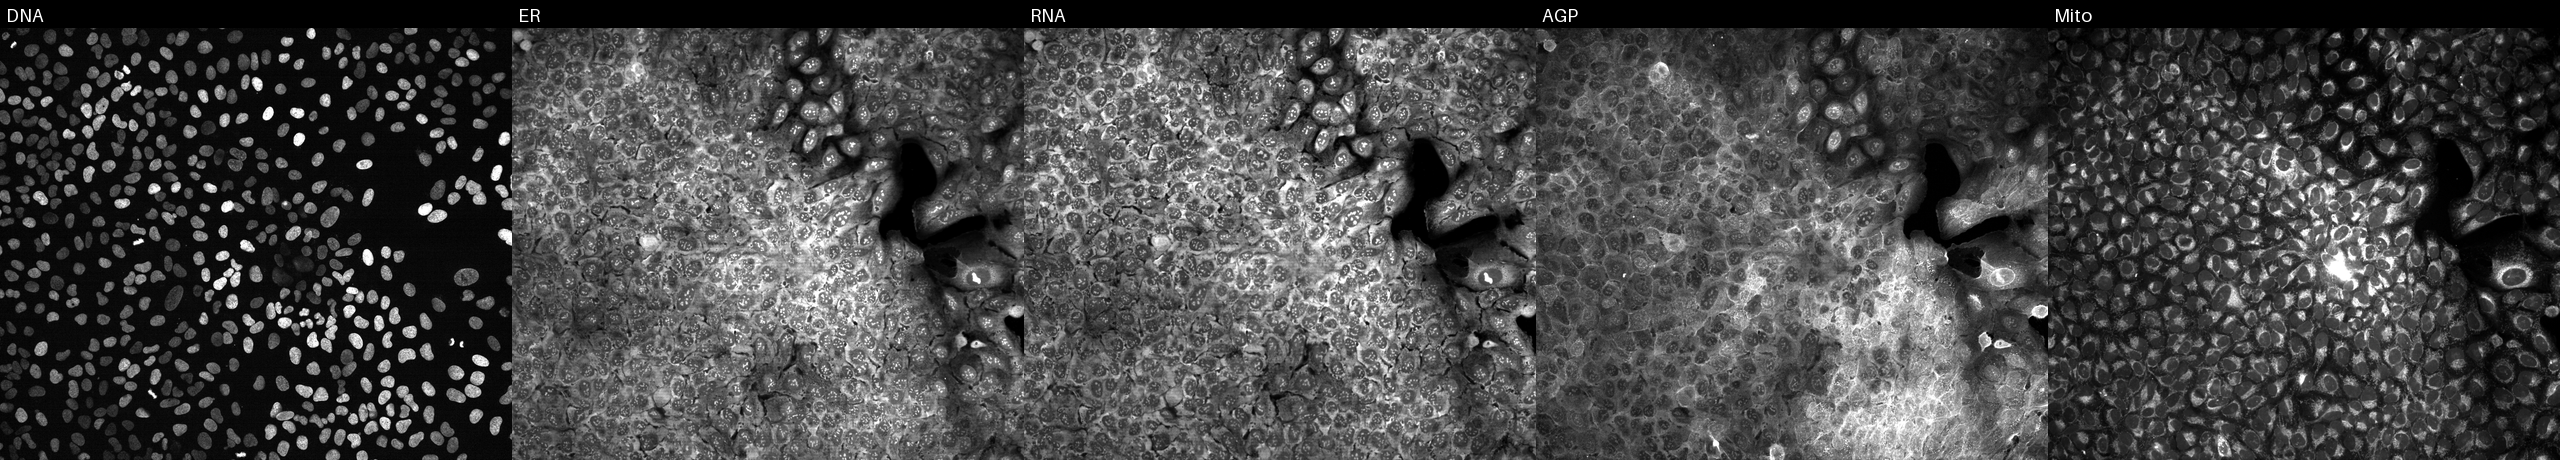
Channels (left→right): Hoechst 33342, concanavalin A, SYTO 14, phalloidin and WGA, MitoTracker. U2OS osteosarcoma cells with a non-targeting CRISPR guide (negative control) (JUMP id JCP2022_800002). Cell Painting assay, JUMP-CP dataset.